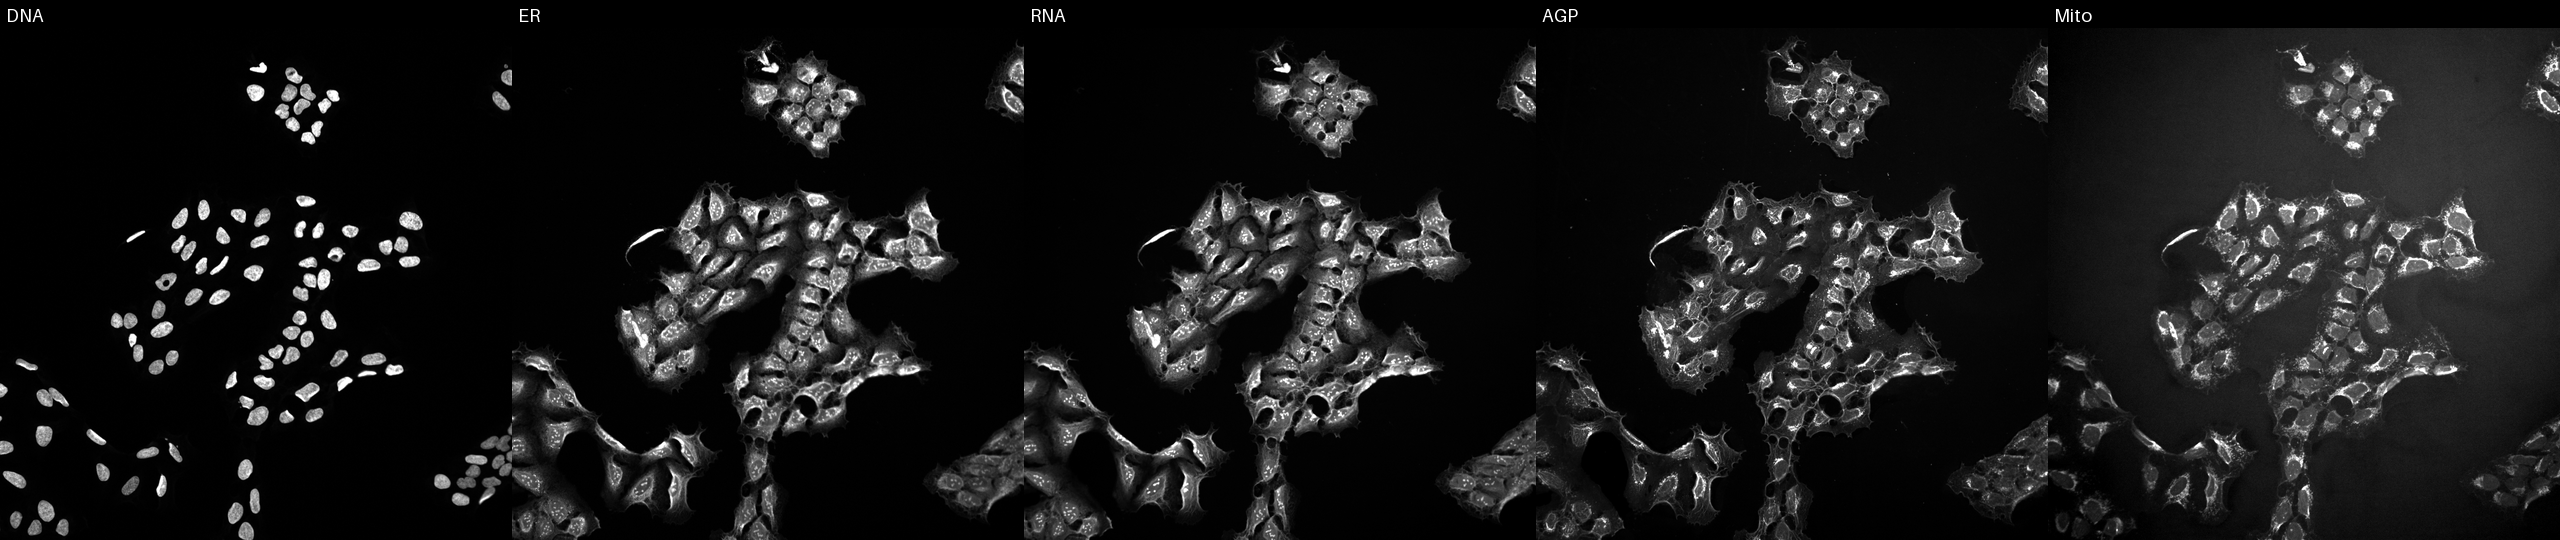
U2OS cells, Cell Painting assay, treated with a small-molecule compound (InChIKey NQDJXKOVJZTUJA-UHFFFAOYSA-N) [SMILES: Cc1ccnc2c1NC(=O)c1cccnc1N2C1CC1]. Channels (left→right): DNA, ER, RNA, AGP, and Mito. Each panel is percentile-stretched 16-bit fluorescence.